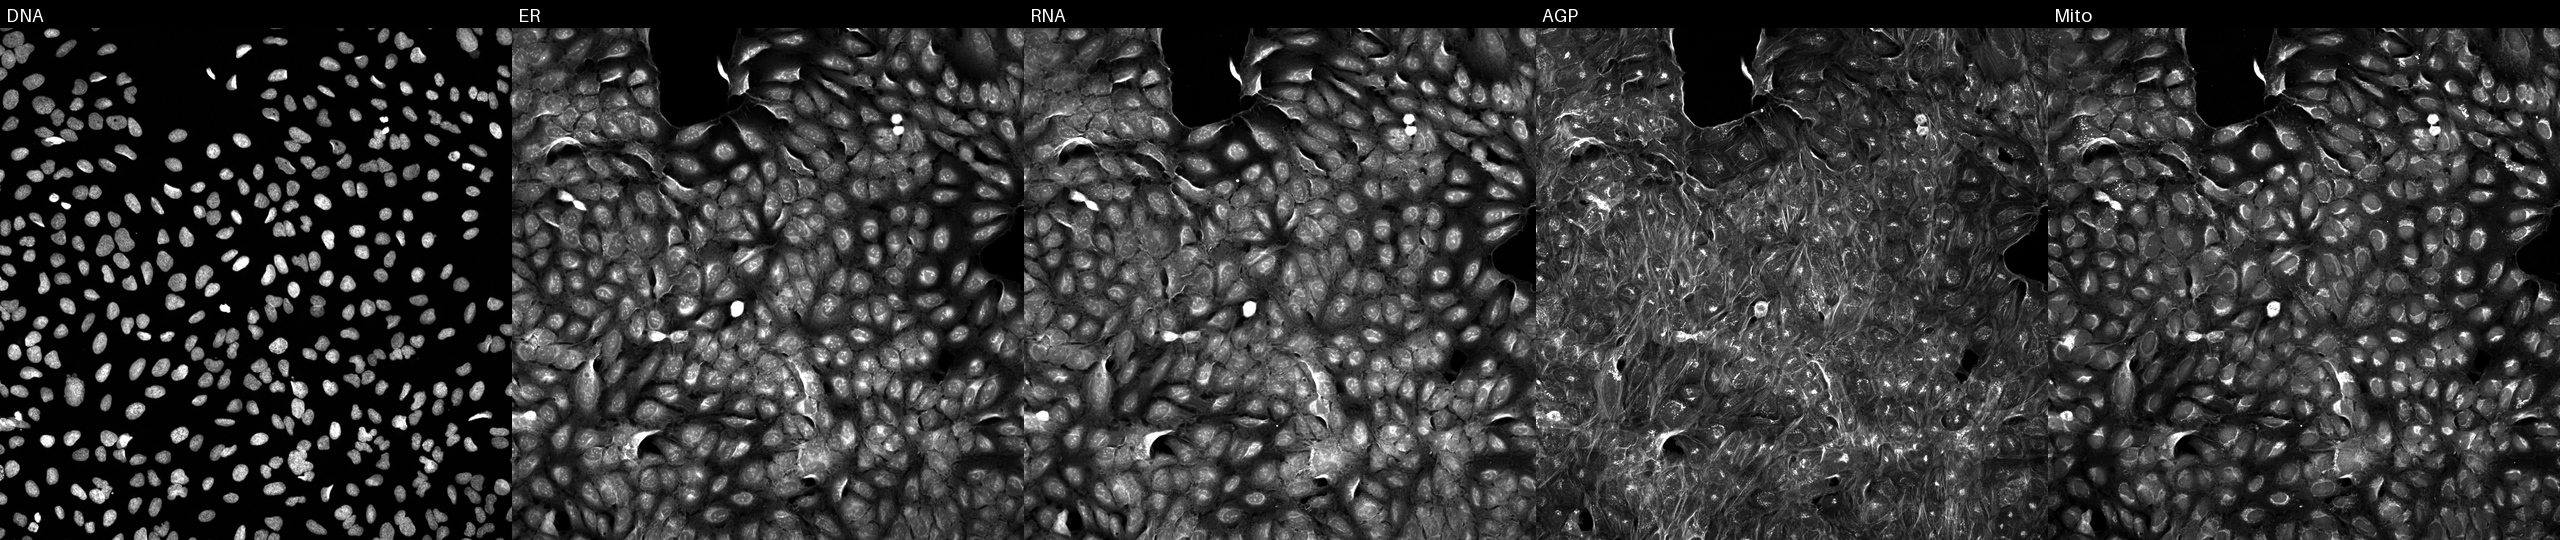
High-content fluorescence microscopy (Cell Painting). Cell line: U2OS. Perturbation: perturbed with a small-molecule compound (InChIKey ZDTBCBPMAQLWDZ-UHFFFAOYSA-N). Panels show, left to right, DNA (nuclei); ER (endoplasmic reticulum); RNA (nucleoli and cytoplasmic RNA); AGP (actin cytoskeleton, Golgi, and plasma membrane); Mito (mitochondria). Source 5, plate APTJUM106, well O10.